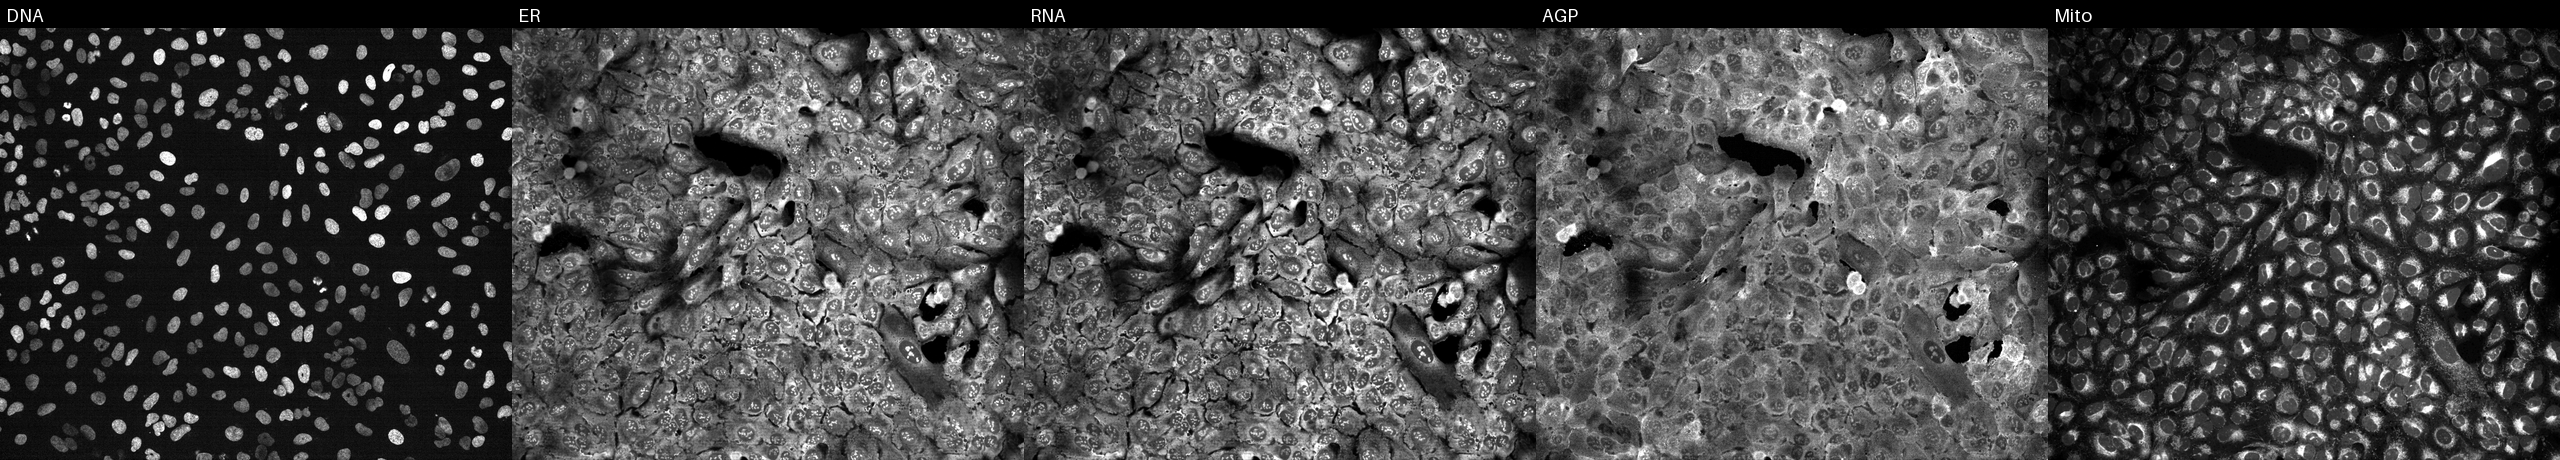
JUMP Cell Painting — CRISPR plate. U2OS cells with SLC9A6 knocked out by CRISPR (JUMP id JCP2022_806598). From left to right: DNA (nuclei); ER (endoplasmic reticulum); RNA (nucleoli and cytoplasmic RNA); AGP (actin cytoskeleton, Golgi, and plasma membrane); Mito (mitochondria).